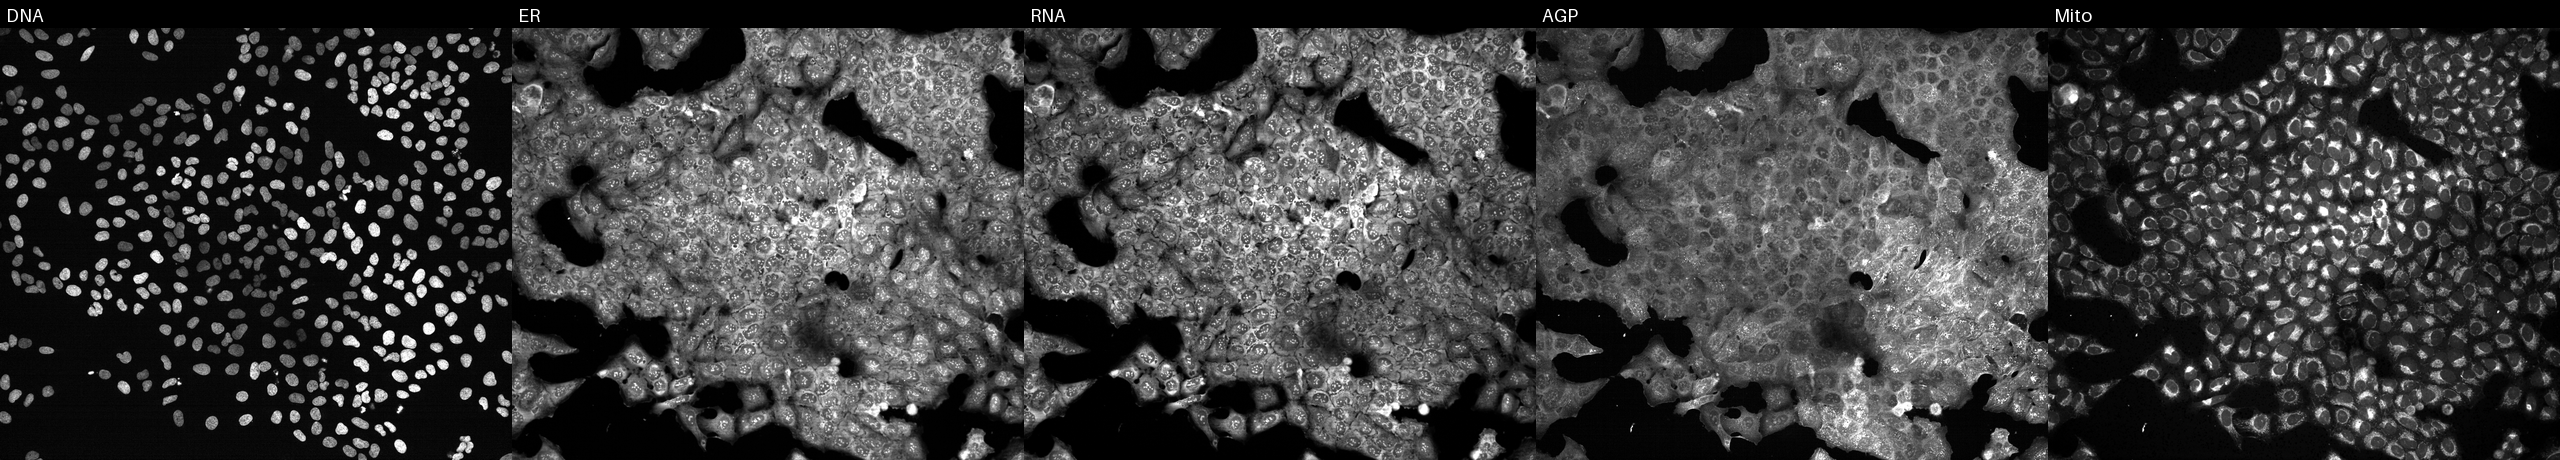
This image strip shows the five Cell Painting channels for a single field of U2OS cells treated with NVS-PAK1-1 (positive-control compound) (JUMP id JCP2022_064022). Channels (left→right): Hoechst 33342, concanavalin A, SYTO 14, phalloidin and WGA, MitoTracker.